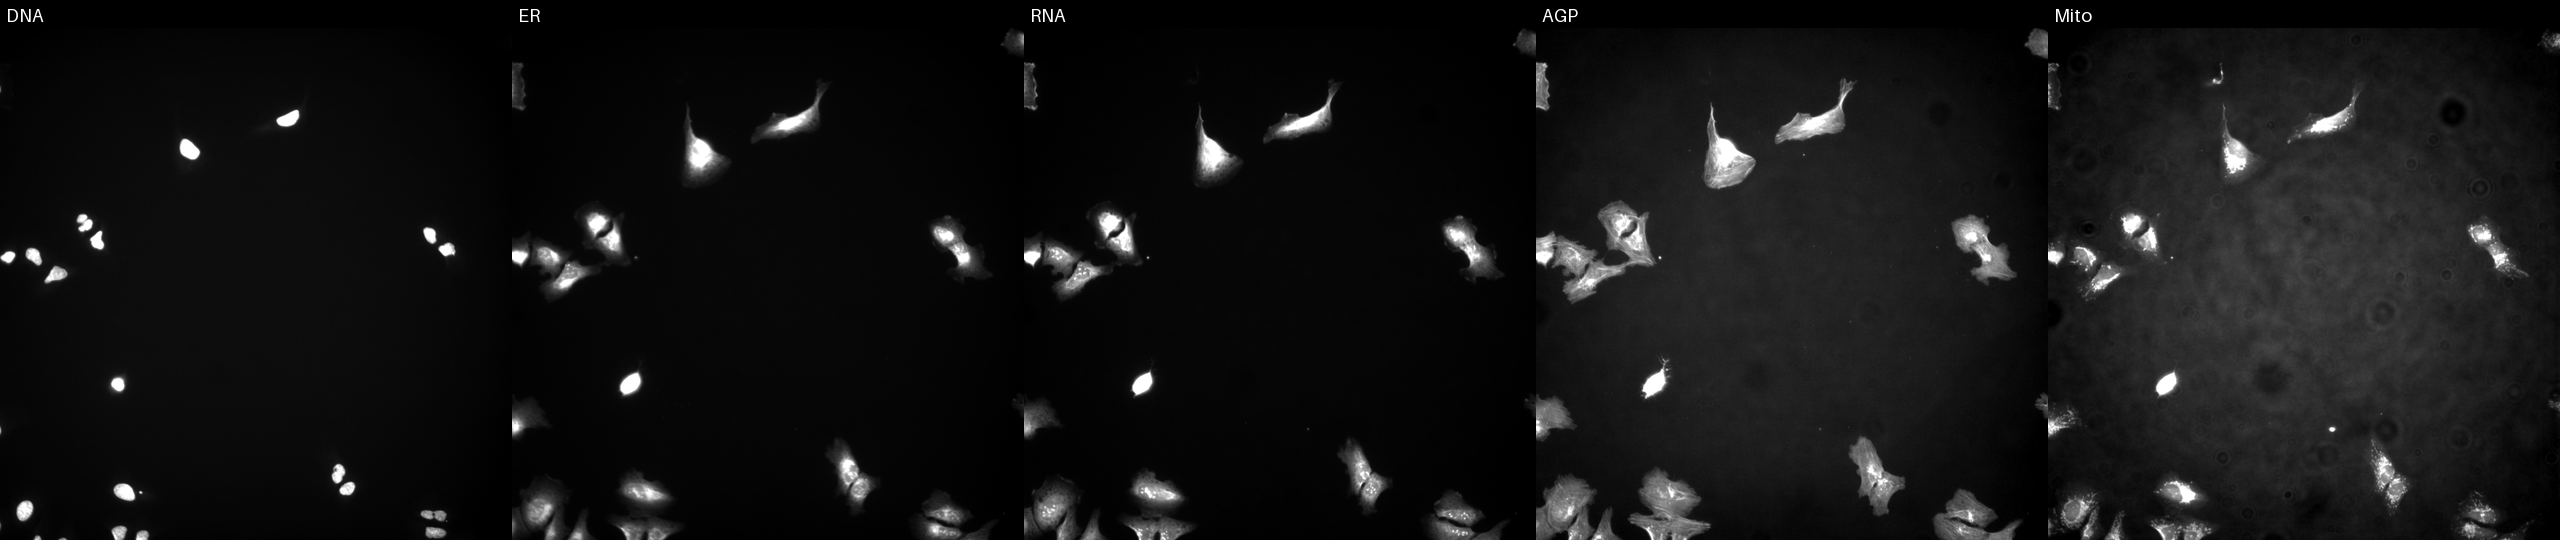
JUMP Cell Painting — ORF plate. U2OS cells with EEF1E1 overexpressed (ORF). Panels show, left to right, DNA (nuclei); ER (endoplasmic reticulum); RNA (nucleoli and cytoplasmic RNA); AGP (actin cytoskeleton, Golgi, and plasma membrane); Mito (mitochondria). Source 4, plate BR00123509, well N04.